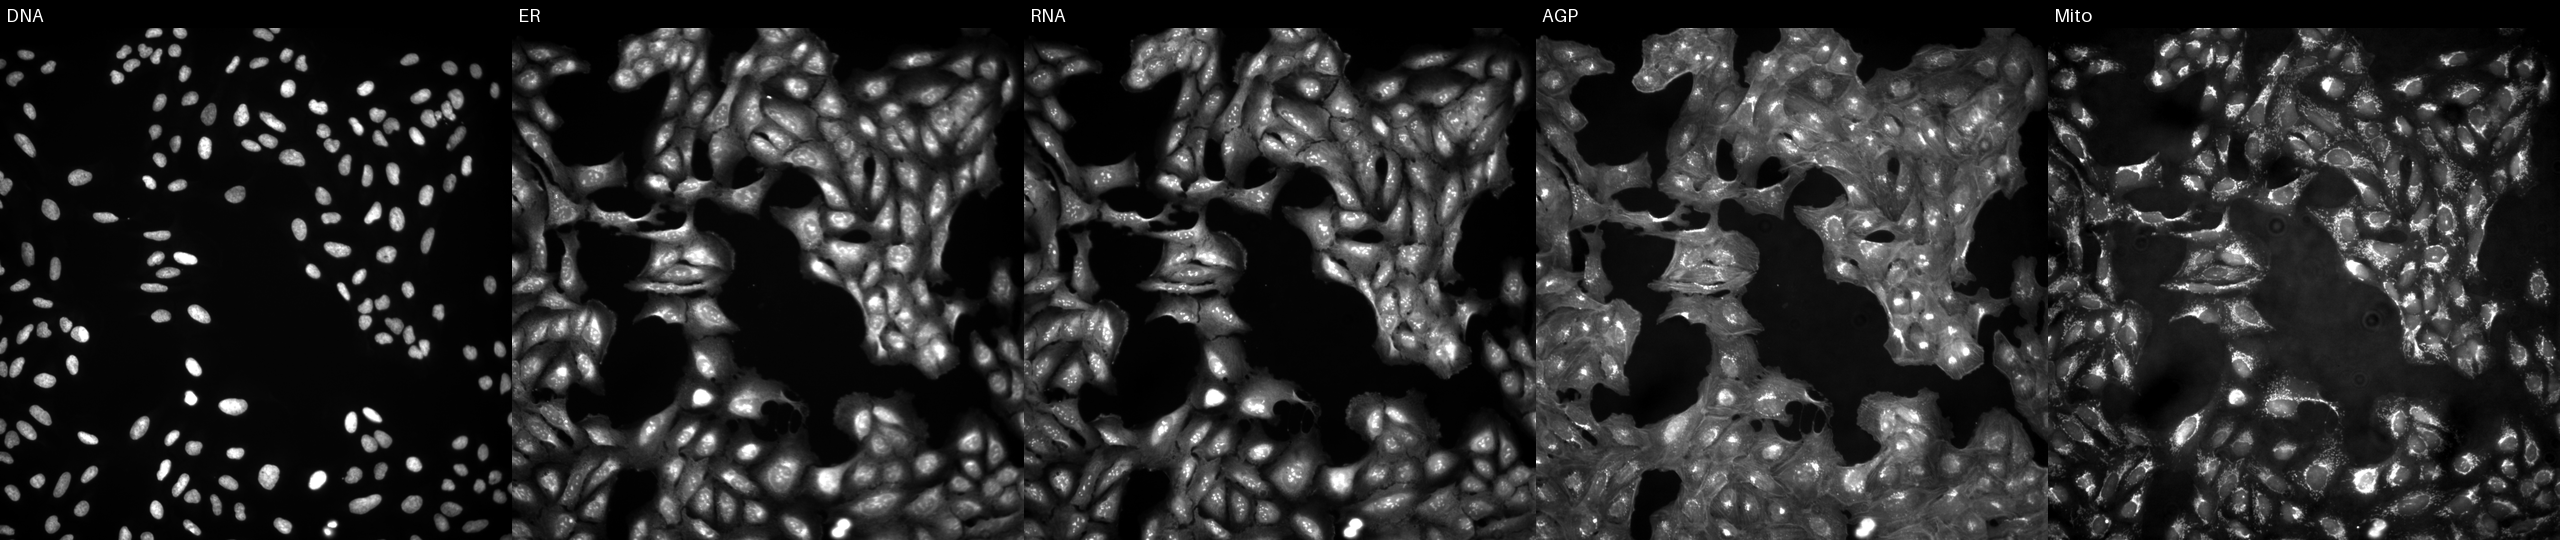
High-content fluorescence microscopy (Cell Painting). Cell line: U2OS. Perturbation: in an empty control well (no perturbation) (JUMP id JCP2022_999999). Panels show, left to right, Hoechst 33342, concanavalin A, SYTO 14, phalloidin and WGA, MitoTracker.